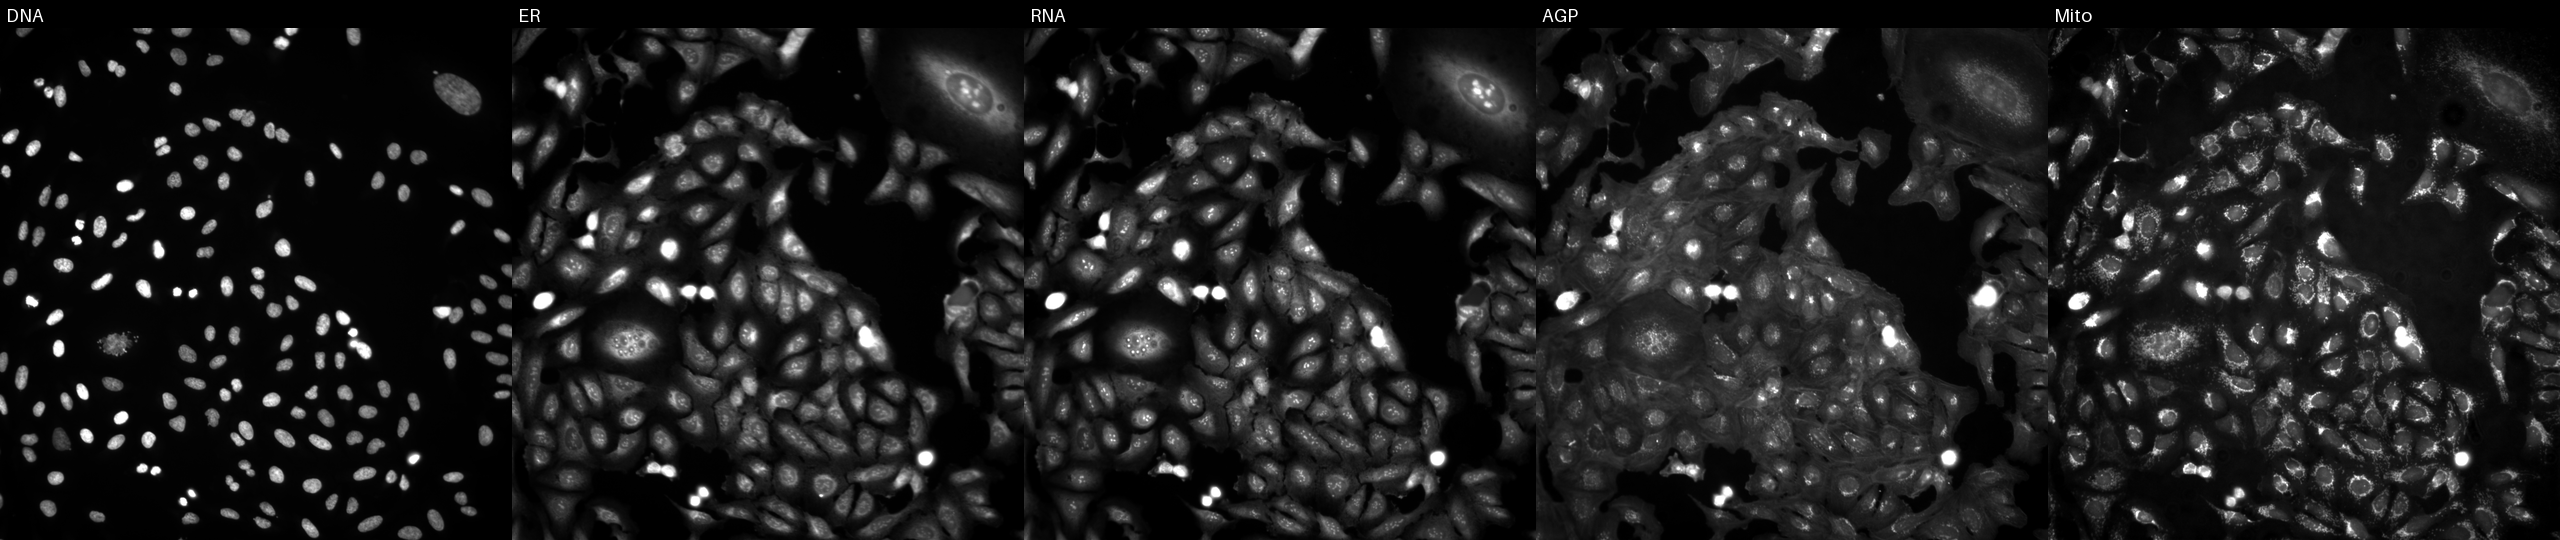
Five-channel Cell Painting image of U2OS cells in an empty control well (no perturbation) (JUMP id JCP2022_999999). The five panels, left to right, show Hoechst 33342, concanavalin A, SYTO 14, phalloidin and WGA, MitoTracker.